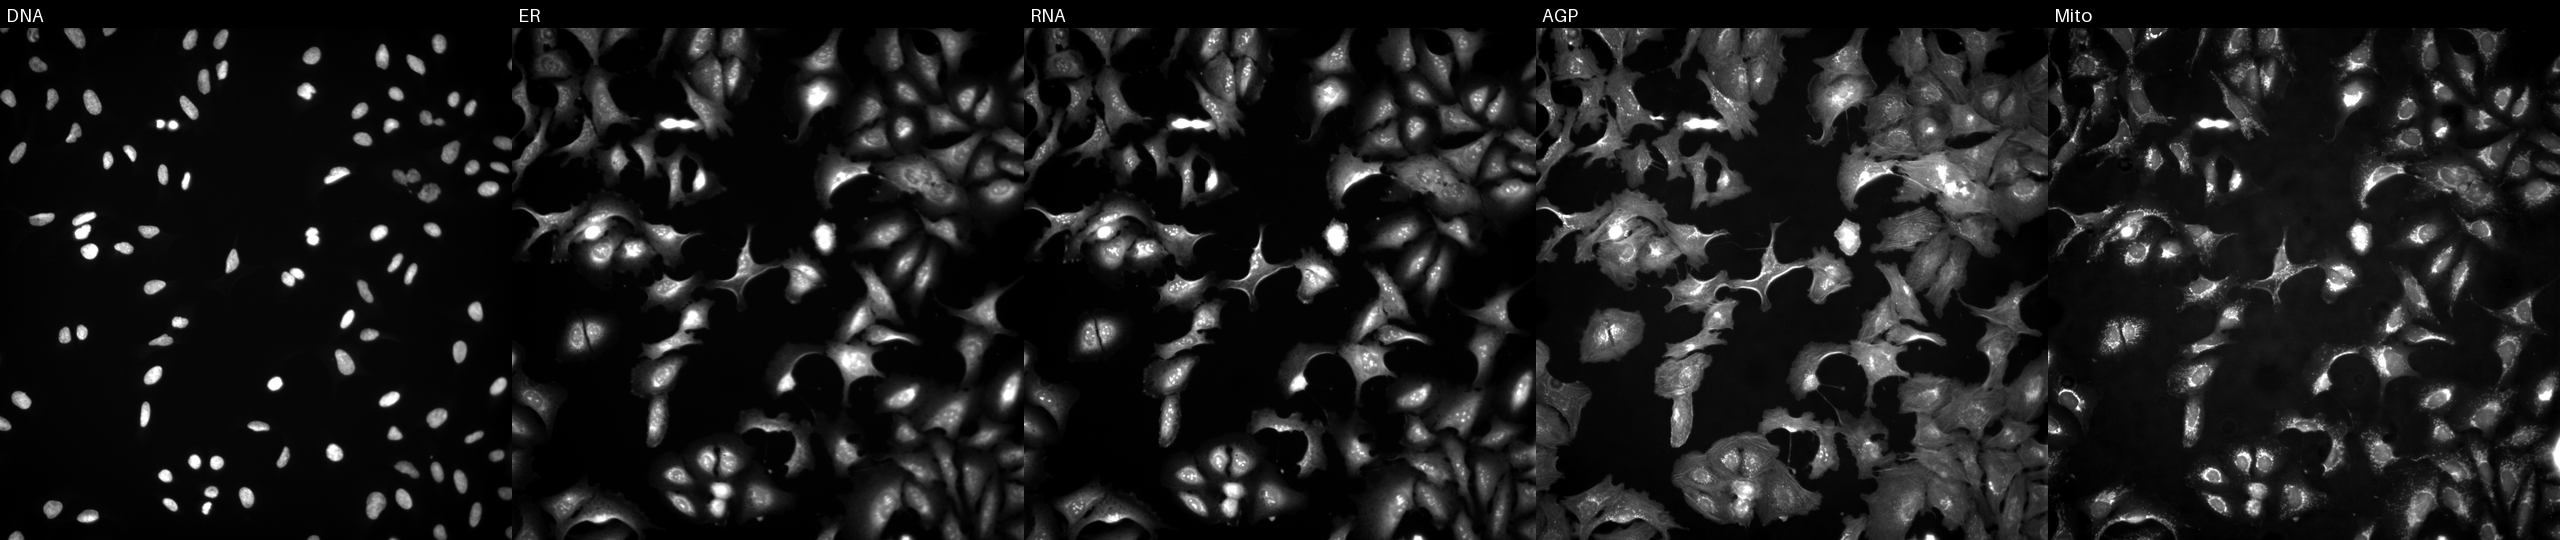
JUMP Cell Painting — ORF plate. U2OS cells expressing eGFP (ORF positive control). Panels show, left to right, DNA (nuclei); ER (endoplasmic reticulum); RNA (nucleoli and cytoplasmic RNA); AGP (actin cytoskeleton, Golgi, and plasma membrane); Mito (mitochondria).